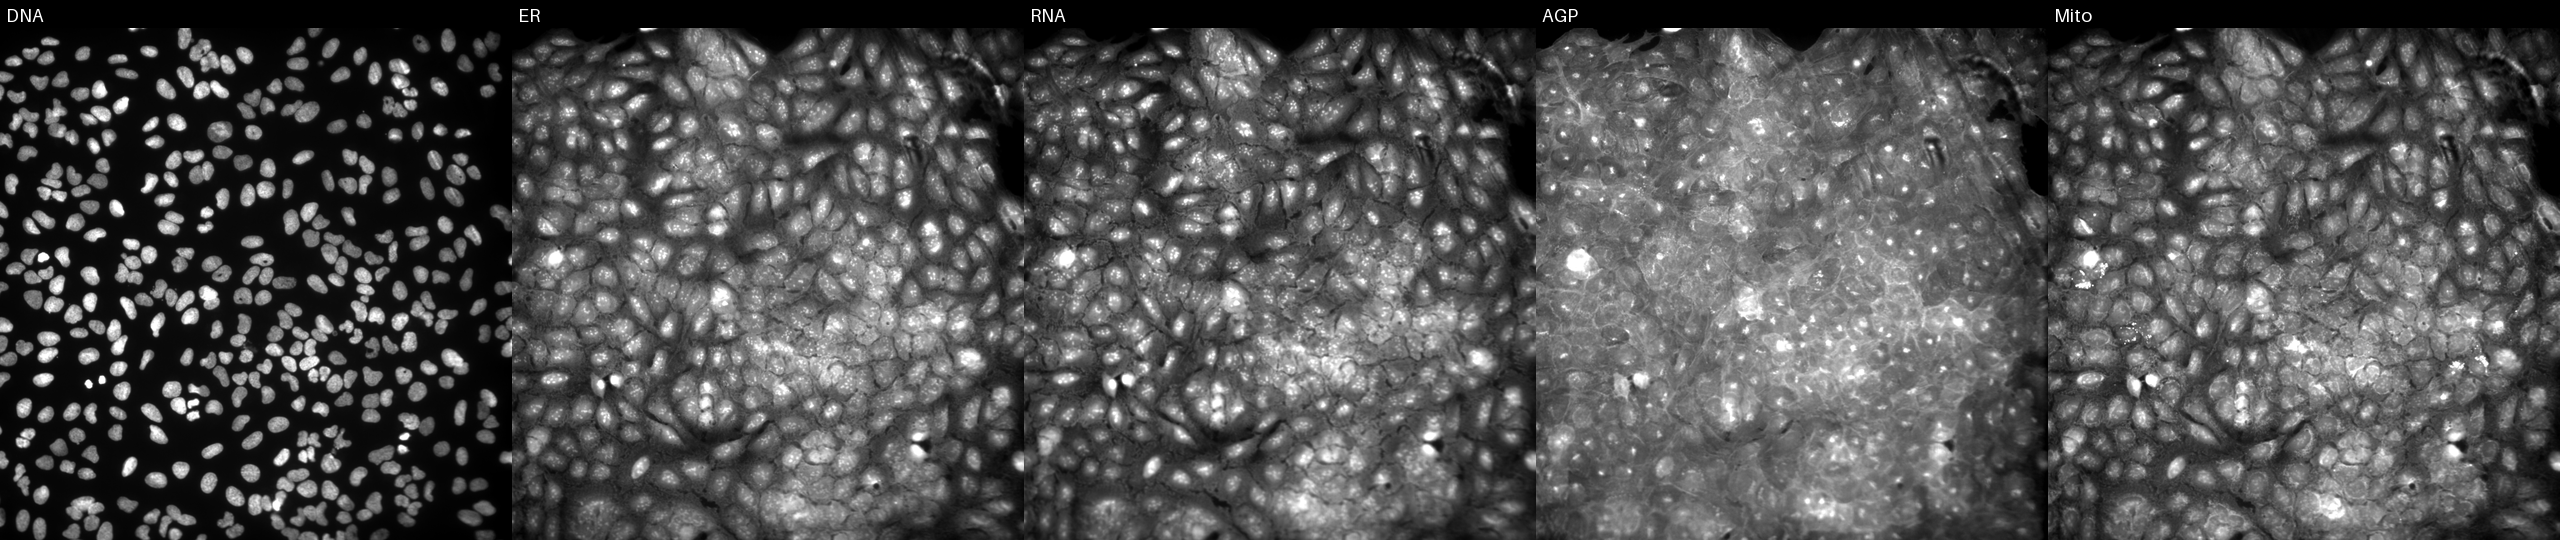
U2OS cells, Cell Painting assay, exposed to a small-molecule compound (InChIKey HMXKTVCEQIARLC-UHFFFAOYSA-N) (JUMP id JCP2022_031229). The five panels, left to right, show Hoechst 33342, concanavalin A, SYTO 14, phalloidin and WGA, MitoTracker. Each panel is percentile-stretched 16-bit fluorescence.